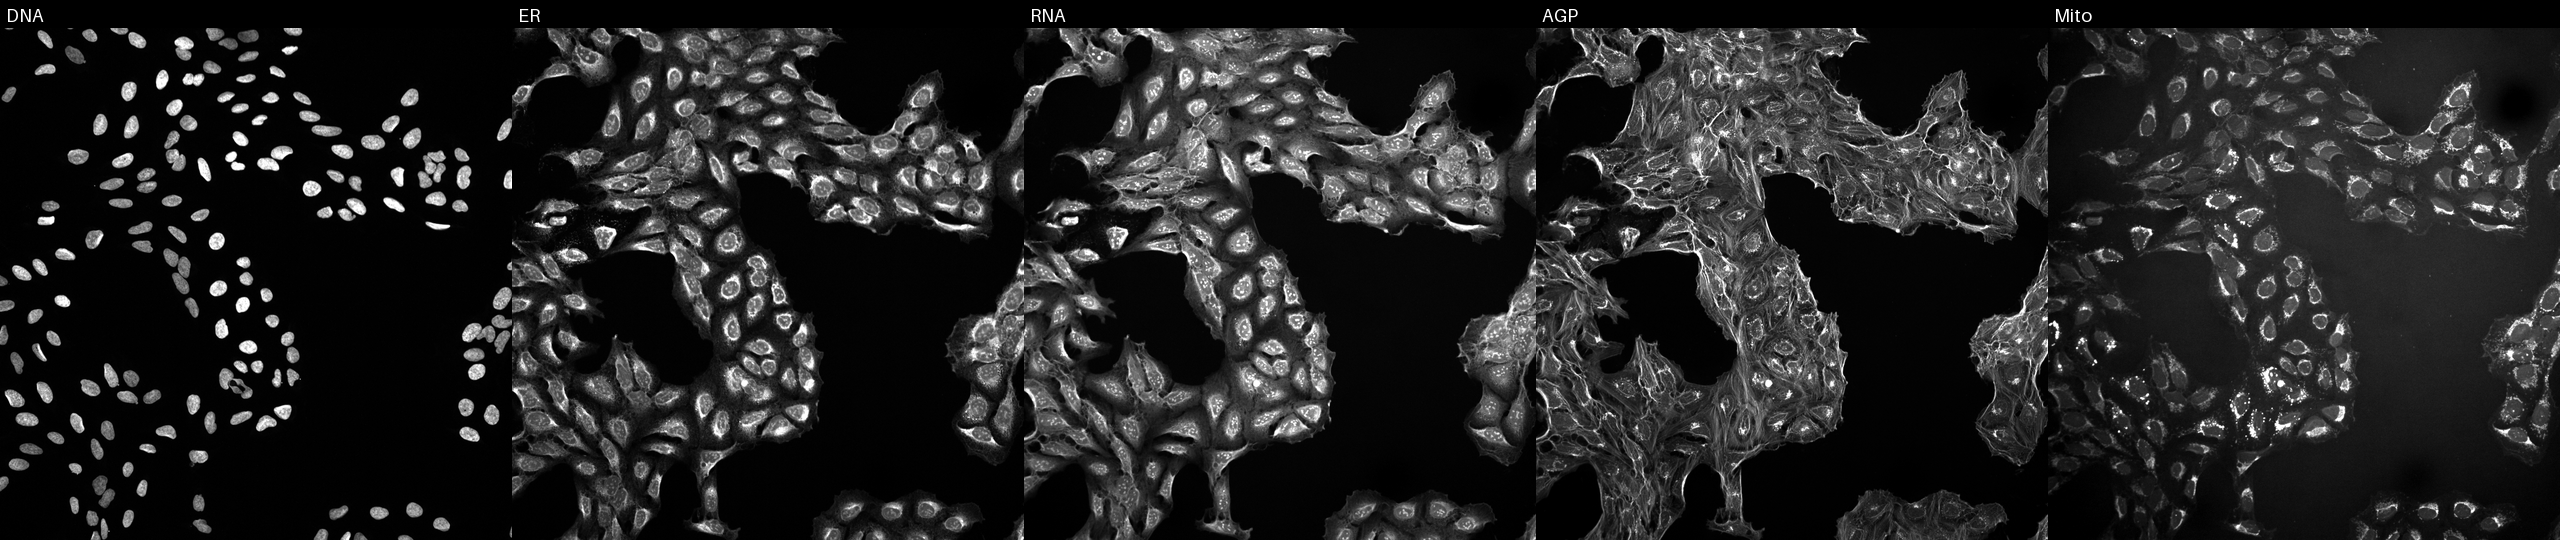
U2OS cells, Cell Painting assay, treated with a small-molecule compound (InChIKey AQPFFETVGLRBBW-UHFFFAOYSA-N) [SMILES: O=C(CCc1ccc(Br)cc1)N1CC(N=c2nccc[nH]2)C1] (JUMP id JCP2022_003176). The five panels, left to right, show DNA (nuclei); ER (endoplasmic reticulum); RNA (nucleoli and cytoplasmic RNA); AGP (actin cytoskeleton, Golgi, and plasma membrane); Mito (mitochondria). Each panel is percentile-stretched 16-bit fluorescence.